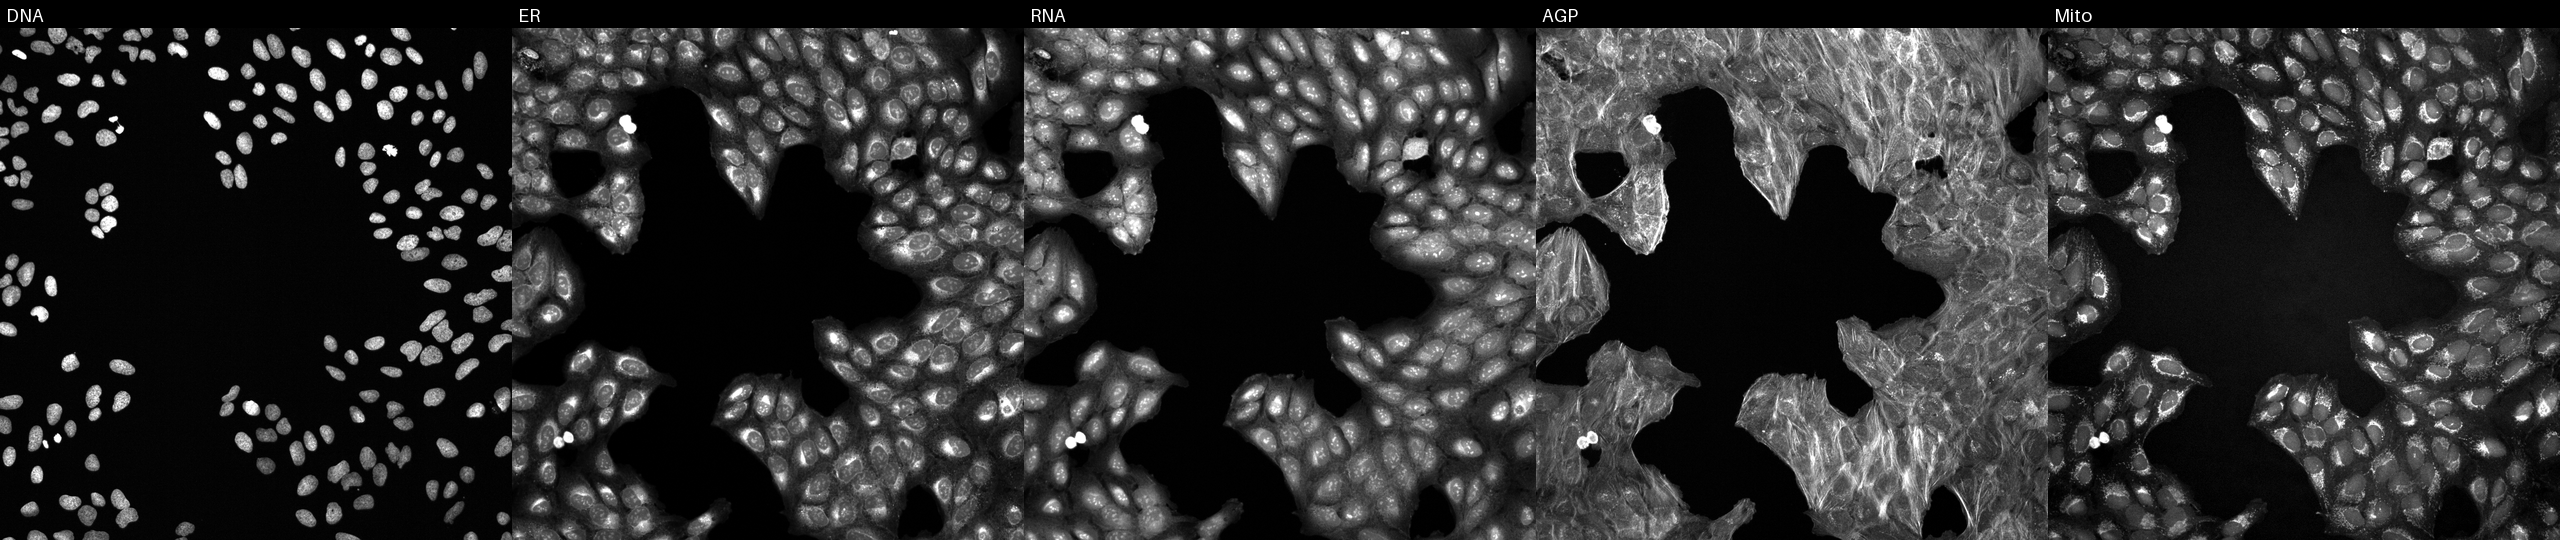
High-content fluorescence microscopy (Cell Painting). Cell line: U2OS. Perturbation: exposed to a small-molecule compound (JUMP id JCP2022_062592). Panels show, left to right, DNA (nuclei); ER (endoplasmic reticulum); RNA (nucleoli and cytoplasmic RNA); AGP (actin cytoskeleton, Golgi, and plasma membrane); Mito (mitochondria).